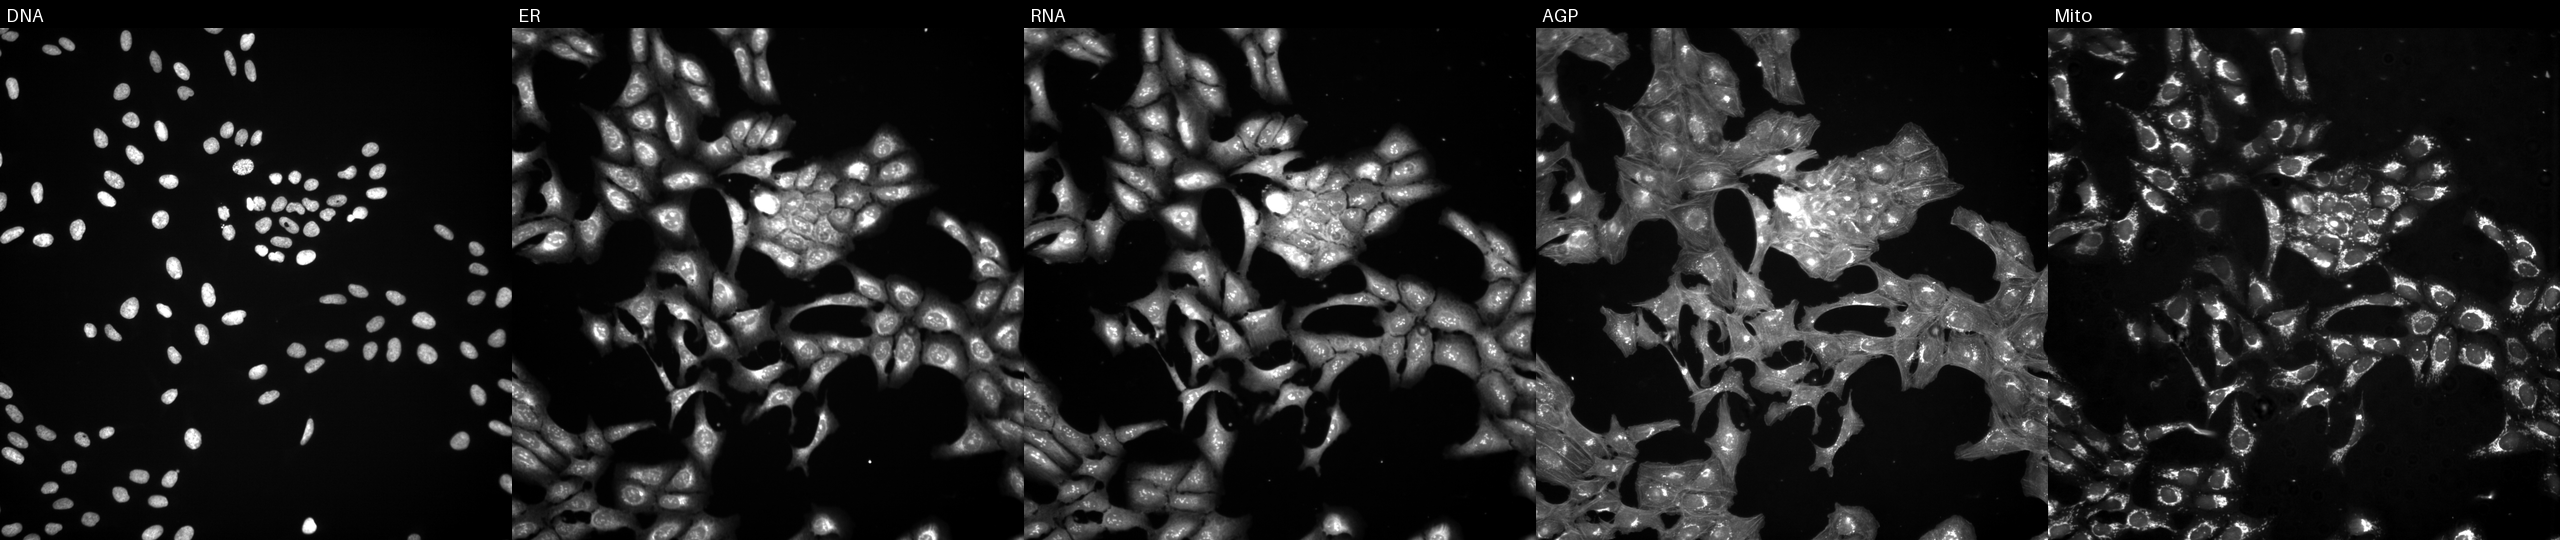
U2OS cells, Cell Painting assay, treated with DMSO vehicle only (negative control). The five panels, left to right, show DNA, ER, RNA, AGP, and Mito. Each panel is percentile-stretched 16-bit fluorescence.